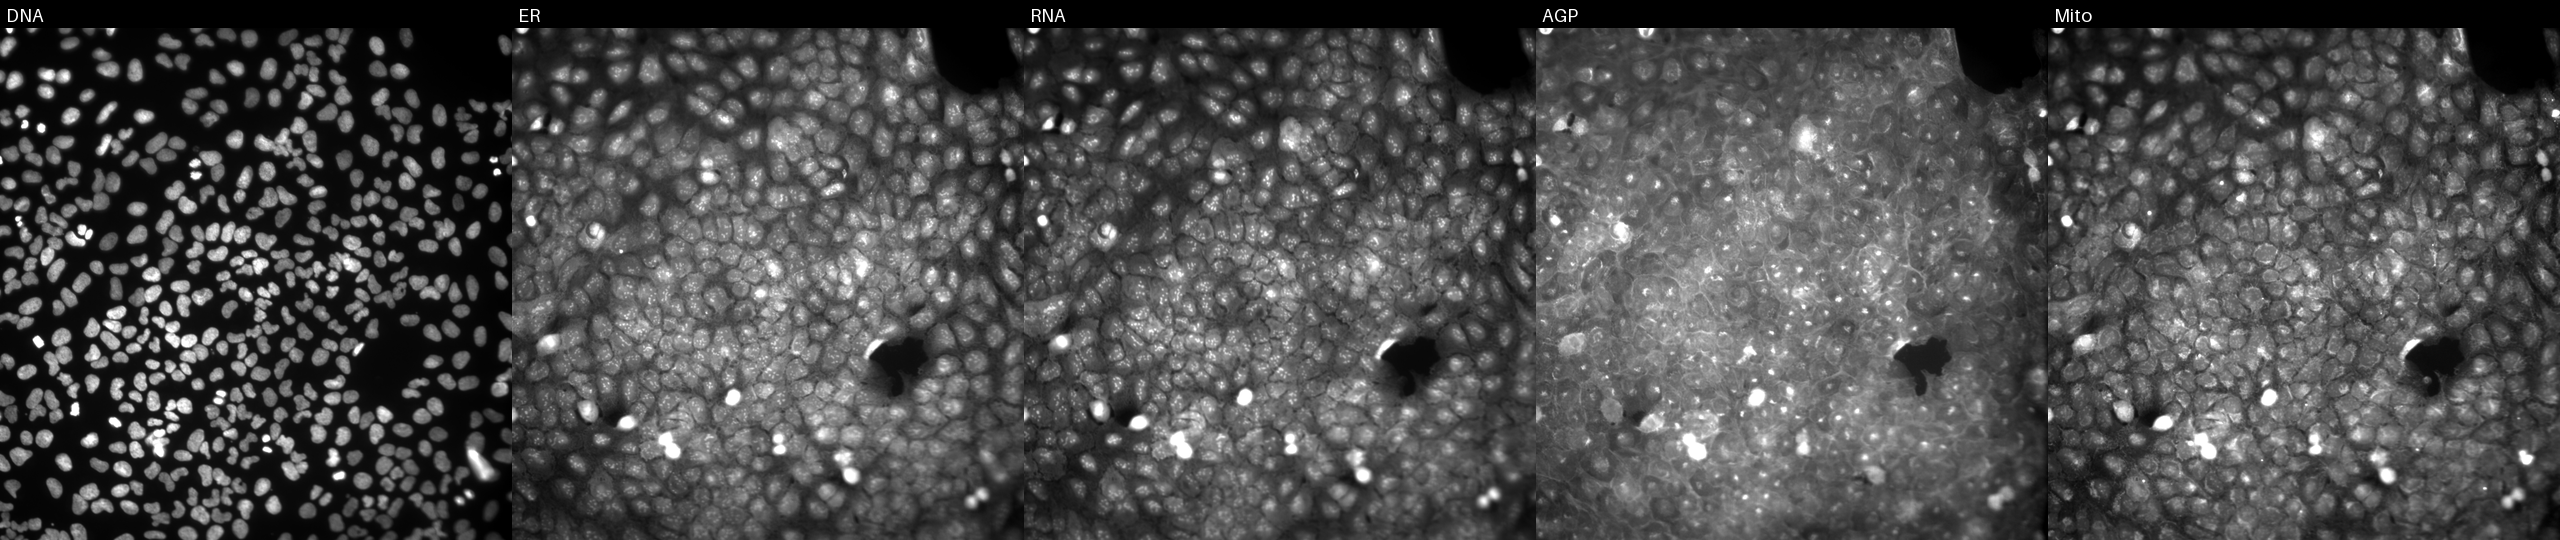
U2OS cells, Cell Painting assay, treated with a small-molecule compound. Channels (left→right): Hoechst 33342, concanavalin A, SYTO 14, phalloidin and WGA, MitoTracker. Each panel is percentile-stretched 16-bit fluorescence.